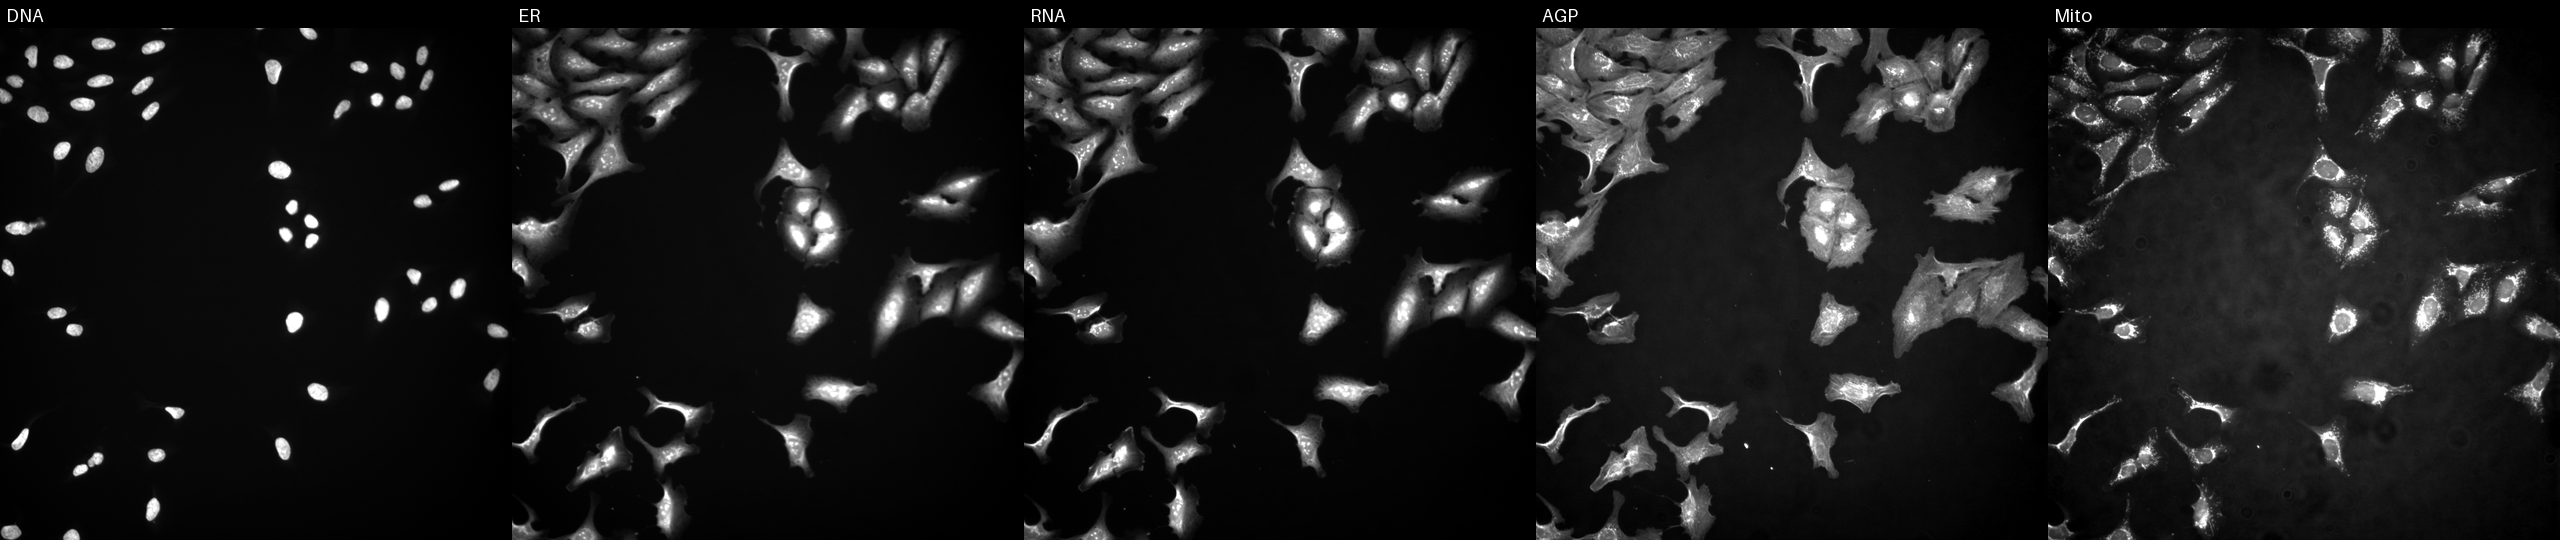
High-content fluorescence microscopy (Cell Painting). Cell line: U2OS. Perturbation: overexpressing HMGB4 via ORF transduction (JUMP id JCP2022_908870). The five panels, left to right, show DNA, ER, RNA, AGP, and Mito.